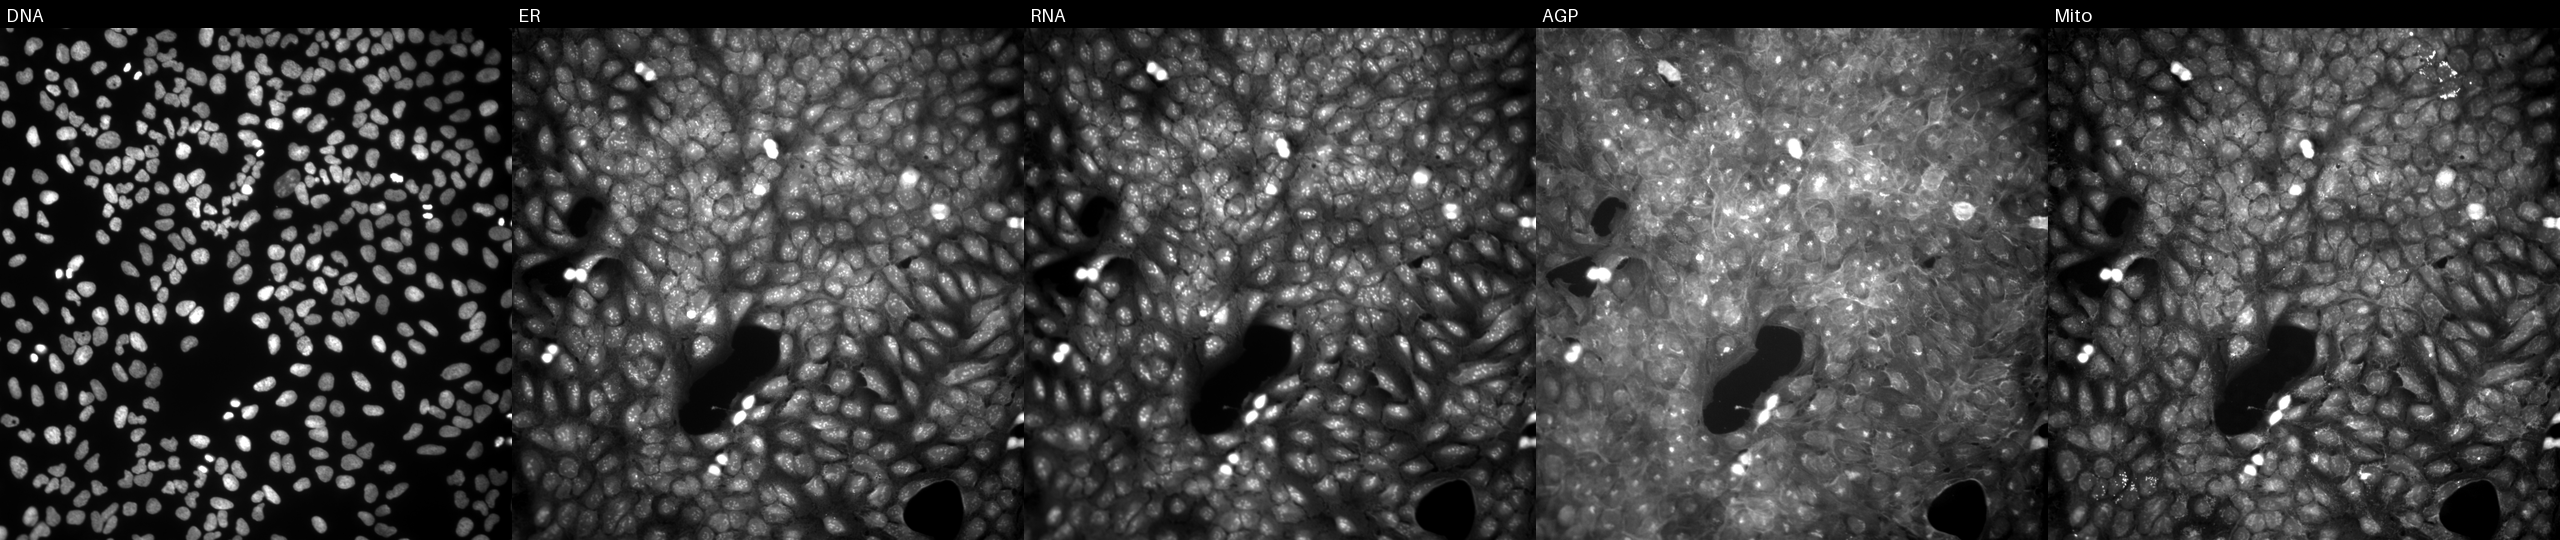
Five-channel Cell Painting image of U2OS cells treated with a small-molecule compound (JUMP id JCP2022_112118). From left to right: Hoechst 33342, concanavalin A, SYTO 14, phalloidin and WGA, MitoTracker. Source 9, plate GR00003382, well V21.